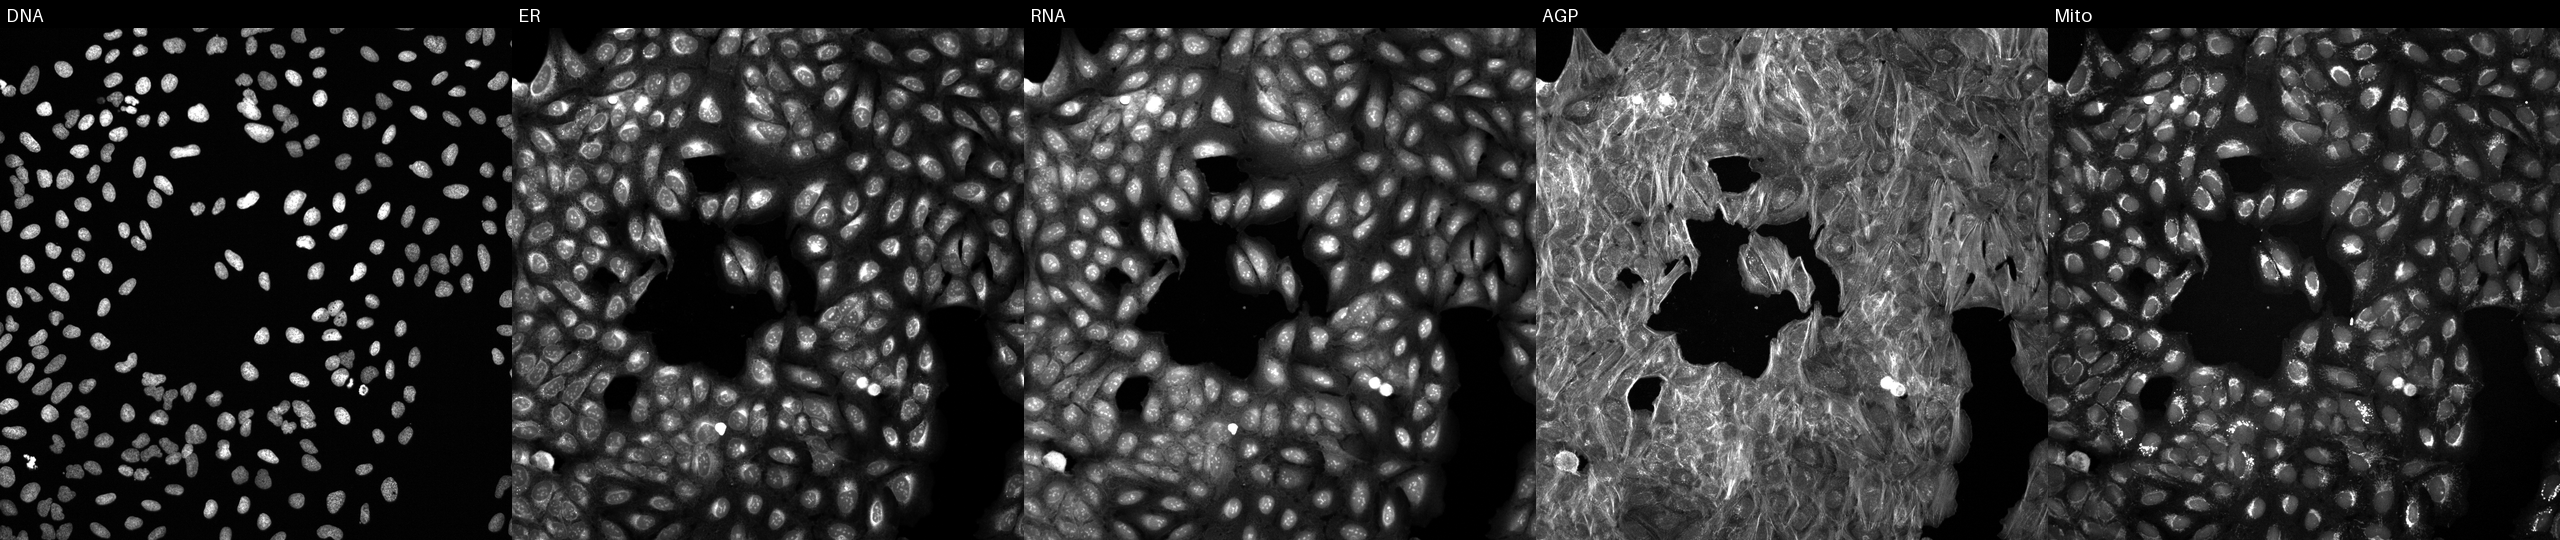
Five-channel Cell Painting image of U2OS cells exposed to a small-molecule compound (InChIKey NMUSYJAQQFHJEW-UHFFFAOYSA-N). From left to right: DNA (nuclei); ER (endoplasmic reticulum); RNA (nucleoli and cytoplasmic RNA); AGP (actin cytoskeleton, Golgi, and plasma membrane); Mito (mitochondria).